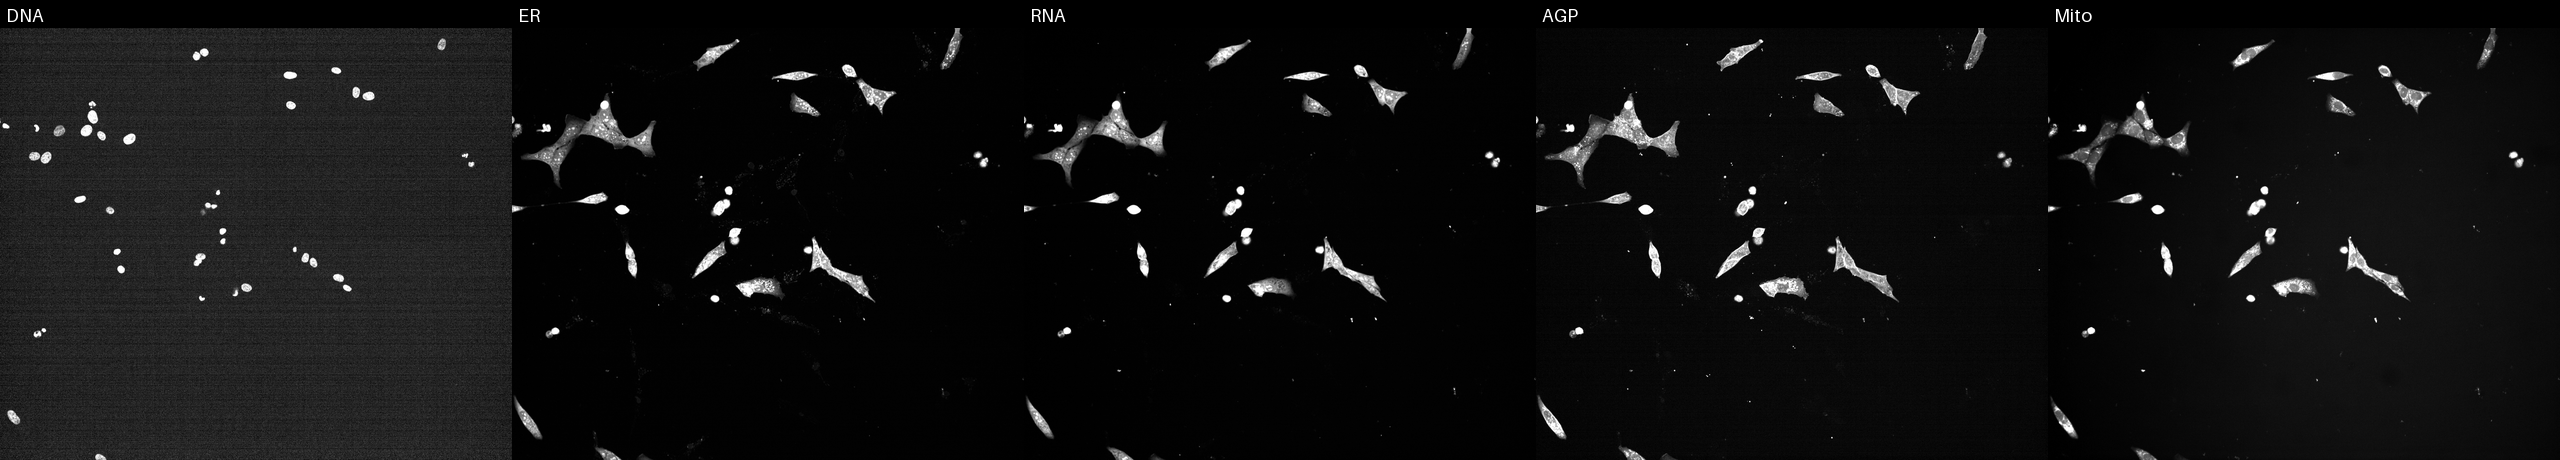
Channels (left→right): DNA (nuclei); ER (endoplasmic reticulum); RNA (nucleoli and cytoplasmic RNA); AGP (actin cytoskeleton, Golgi, and plasma membrane); Mito (mitochondria). U2OS osteosarcoma cells perturbed with a small-molecule compound (InChIKey VHHVPDKNKPNKHY-UHFFFAOYSA-N) [SMILES: CC(C)C1c2ccc(F)cc2CCC1(CCN(C)CCCc1nc2ccccc2[nH]1)OC(=O)C1CC1] (JUMP id JCP2022_093956). Cell Painting assay, JUMP-CP dataset.